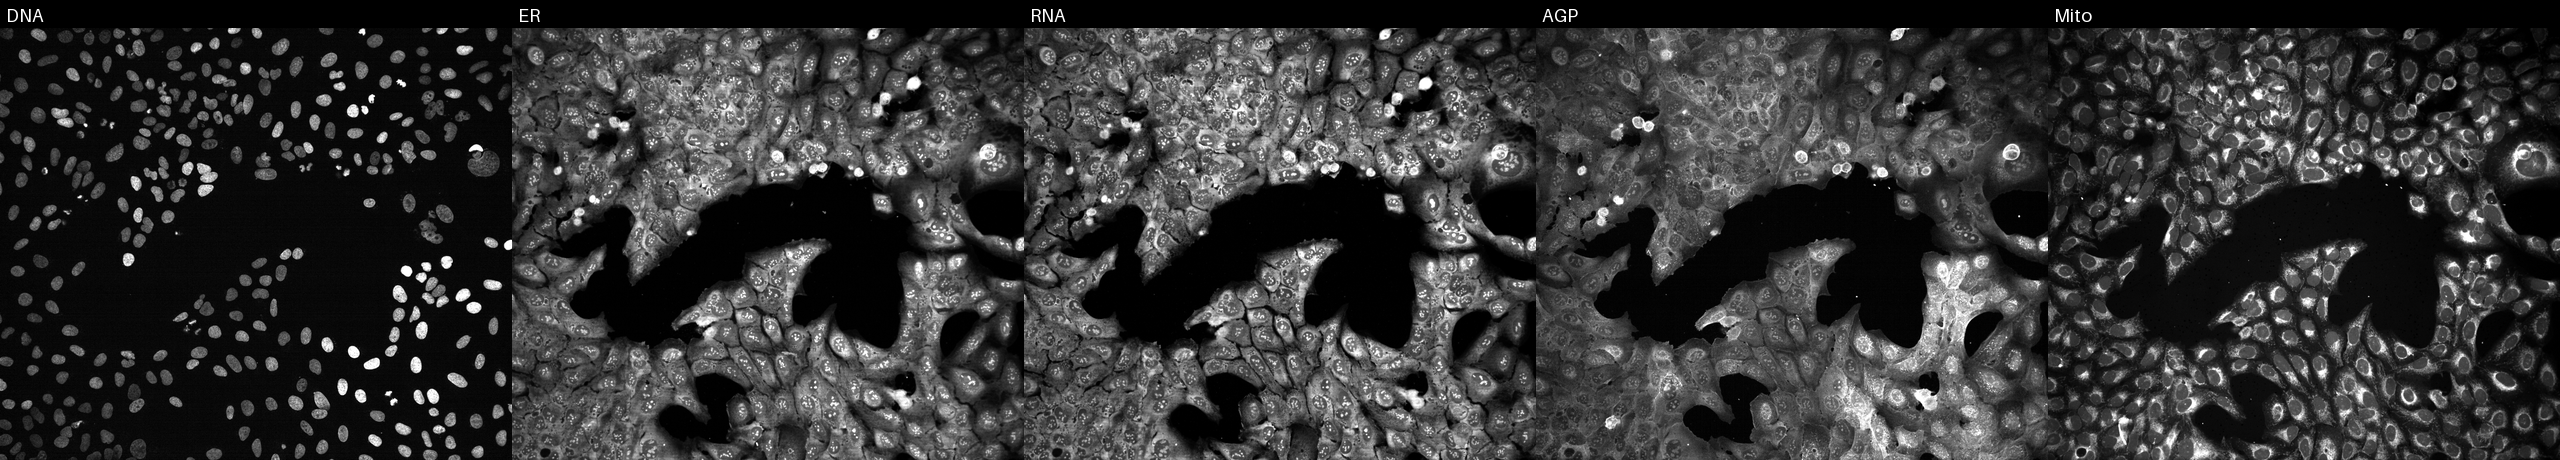
Panels show, left to right, DNA, ER, RNA, AGP, and Mito. U2OS osteosarcoma cells following CRISPR knockout of DDX39A. Cell Painting assay, JUMP-CP dataset.